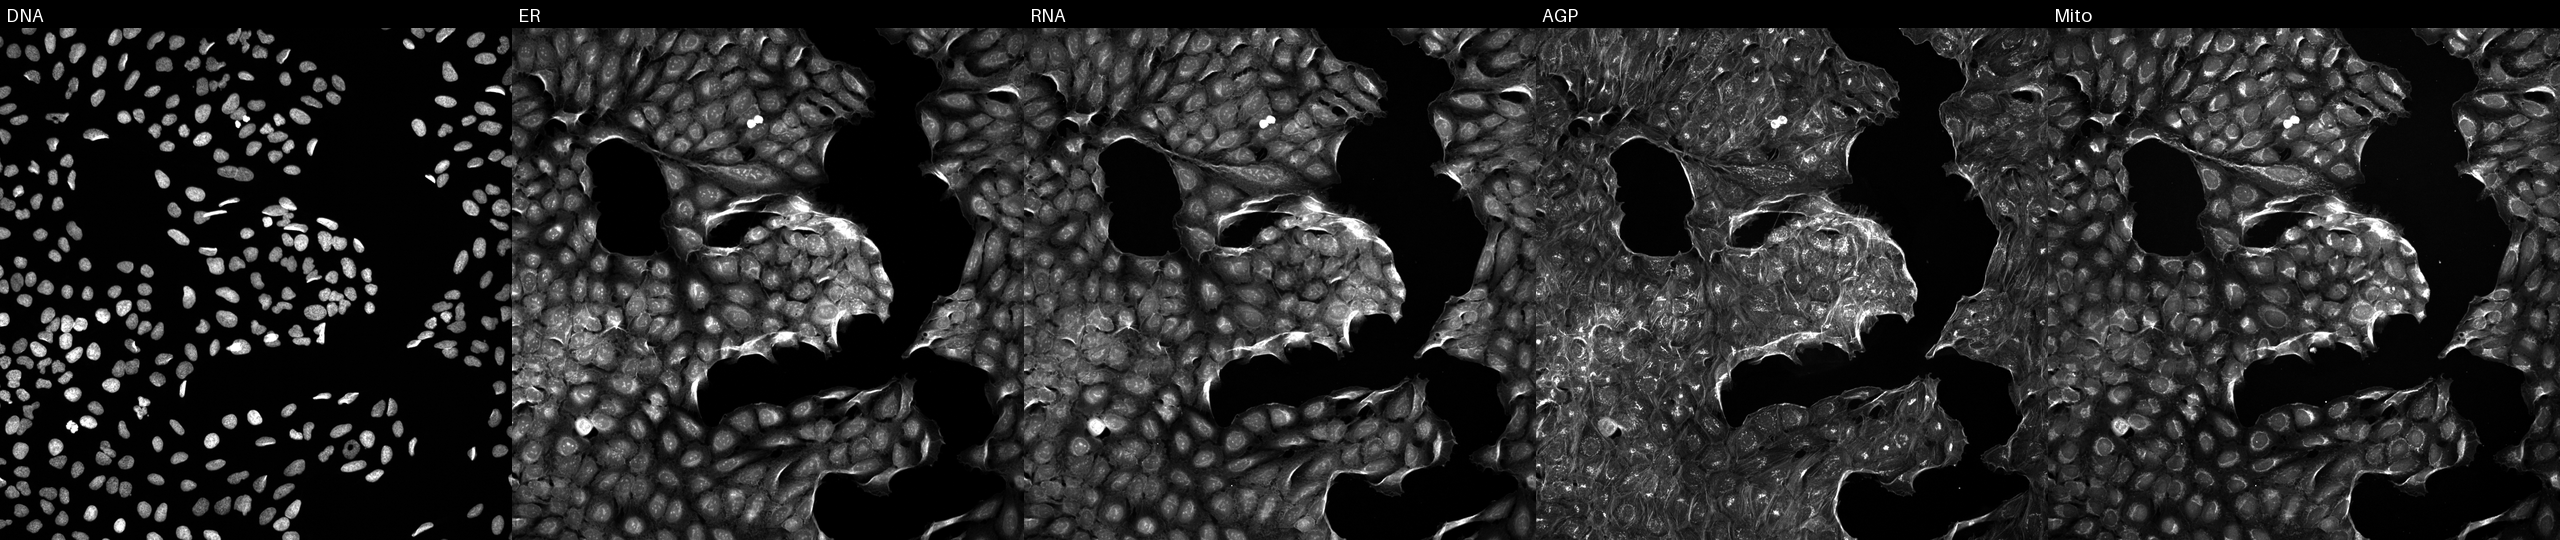
This image strip shows the five Cell Painting channels for a single field of U2OS cells exposed to a small-molecule compound (InChIKey YFIPHNGBSYLULE-UHFFFAOYSA-N) (JUMP id JCP2022_108092). The five panels, left to right, show Hoechst 33342, concanavalin A, SYTO 14, phalloidin and WGA, MitoTracker. Source 5, plate APTJUM106, well K09.